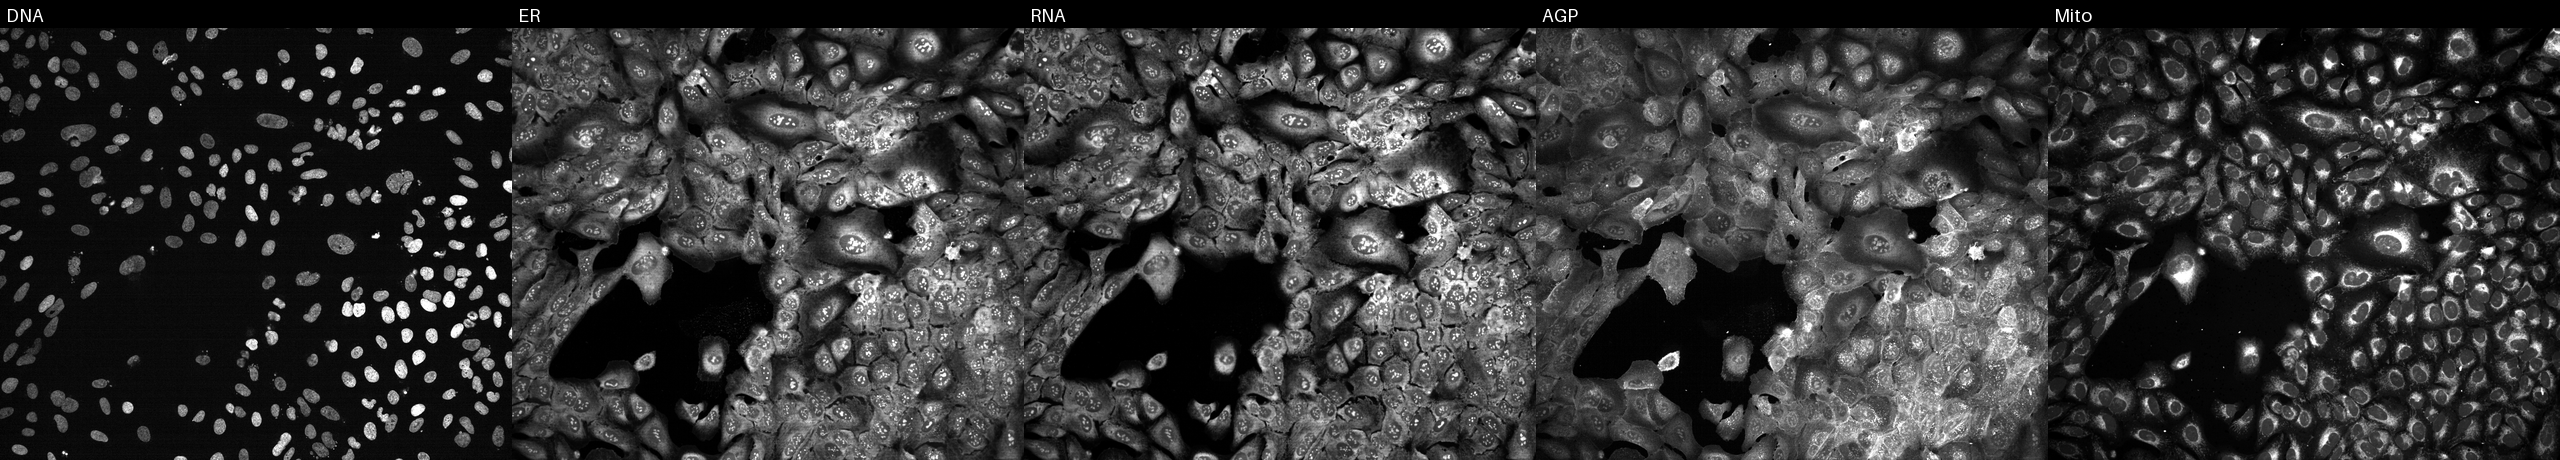
JUMP Cell Painting — CRISPR plate. U2OS cells CRISPR-edited to disrupt AARS (JUMP id JCP2022_800012). Panels show, left to right, DNA, ER, RNA, AGP, and Mito. Source 13, plate CP-CC9-R4-04, well E03.